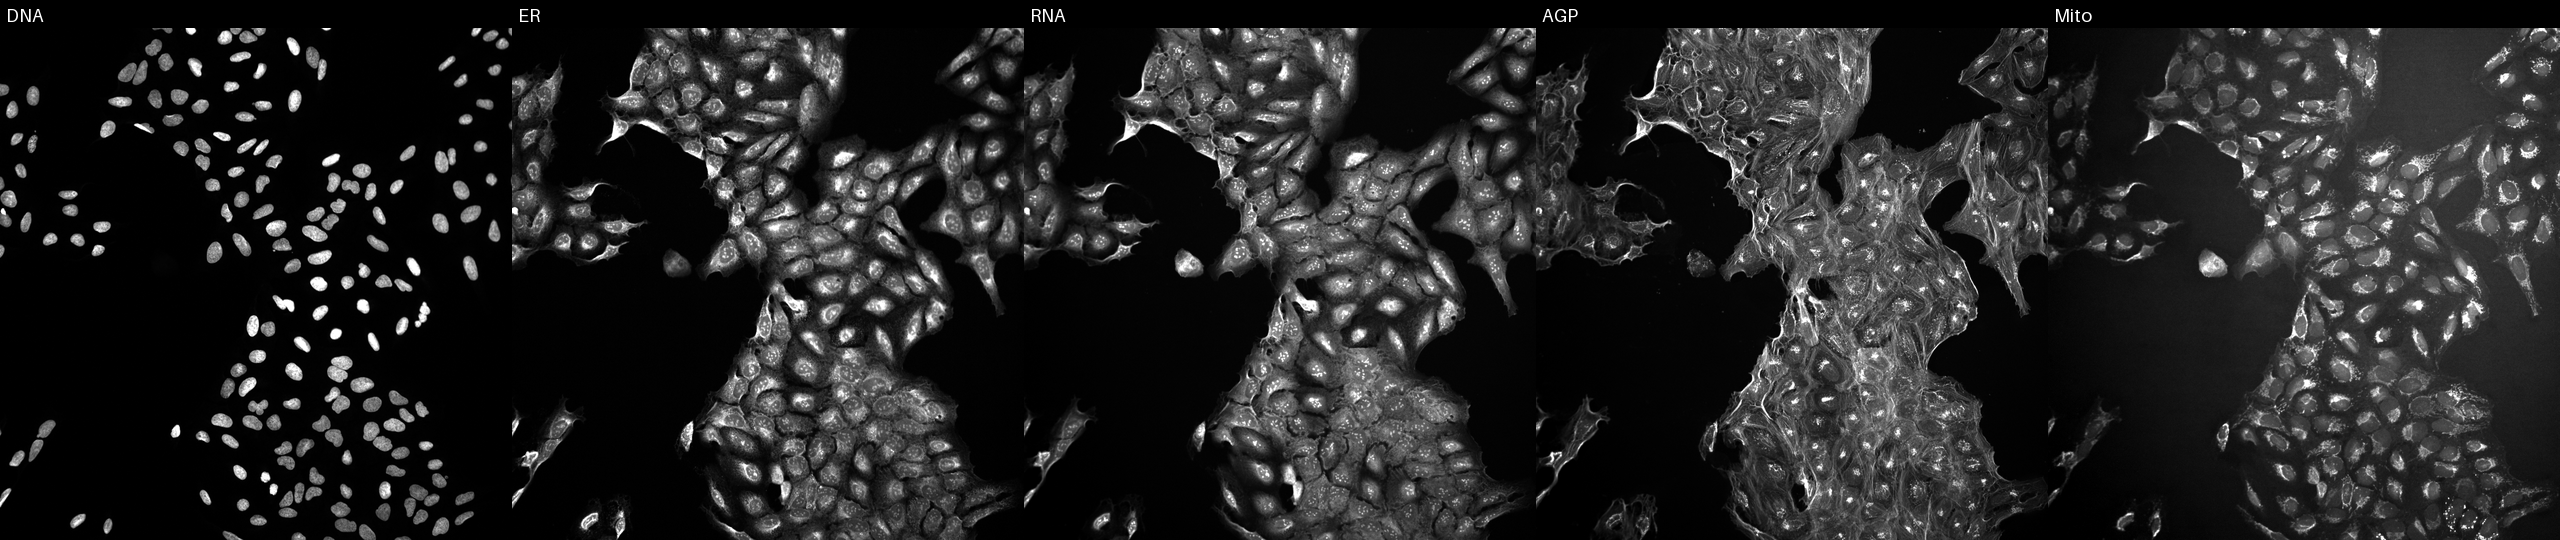
High-content fluorescence microscopy (Cell Painting). Cell line: U2OS. Perturbation: in an empty control well (no perturbation) (JUMP id JCP2022_999999). Channels (left→right): DNA, ER, RNA, AGP, and Mito.